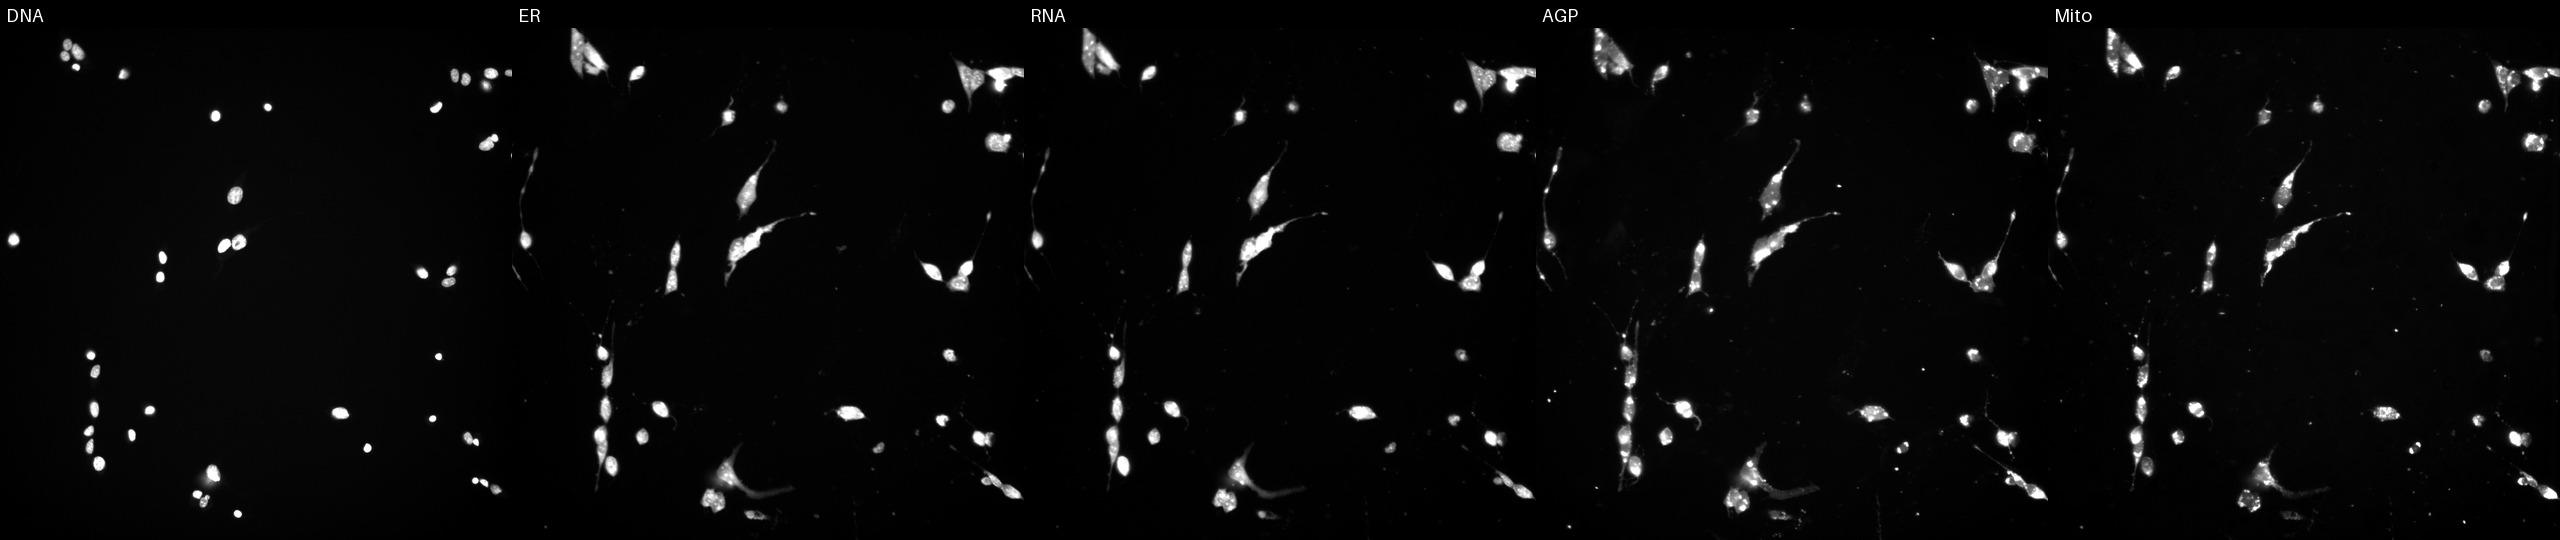
Five-channel Cell Painting image of U2OS cells perturbed with a small-molecule compound (InChIKey DPJNKUOXBZSZAI-UHFFFAOYSA-N) [SMILES: CCCc1cc(C)[nH]c(=O)c1CNC(=O)c1cc(-c2ccc(N3CCN(C(C)C)CC3)nc2)cc2c1cnn2C(C)C]. From left to right: Hoechst 33342, concanavalin A, SYTO 14, phalloidin and WGA, MitoTracker. Source 3, plate JCPQC052, well M05.